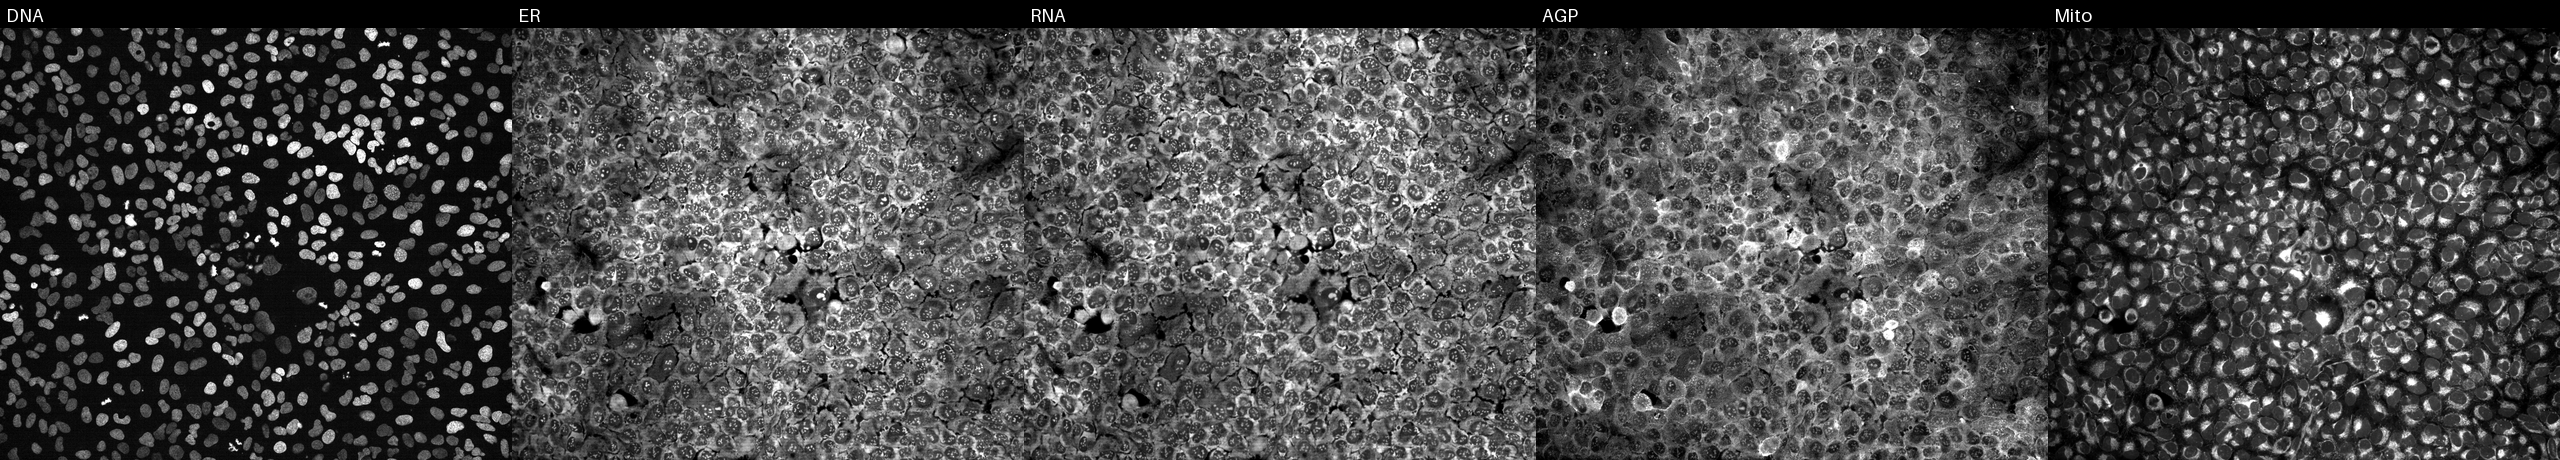
JUMP Cell Painting — CRISPR plate. U2OS cells with SOST knocked out by CRISPR (JUMP id JCP2022_806693). Channels (left→right): Hoechst 33342, concanavalin A, SYTO 14, phalloidin and WGA, MitoTracker.